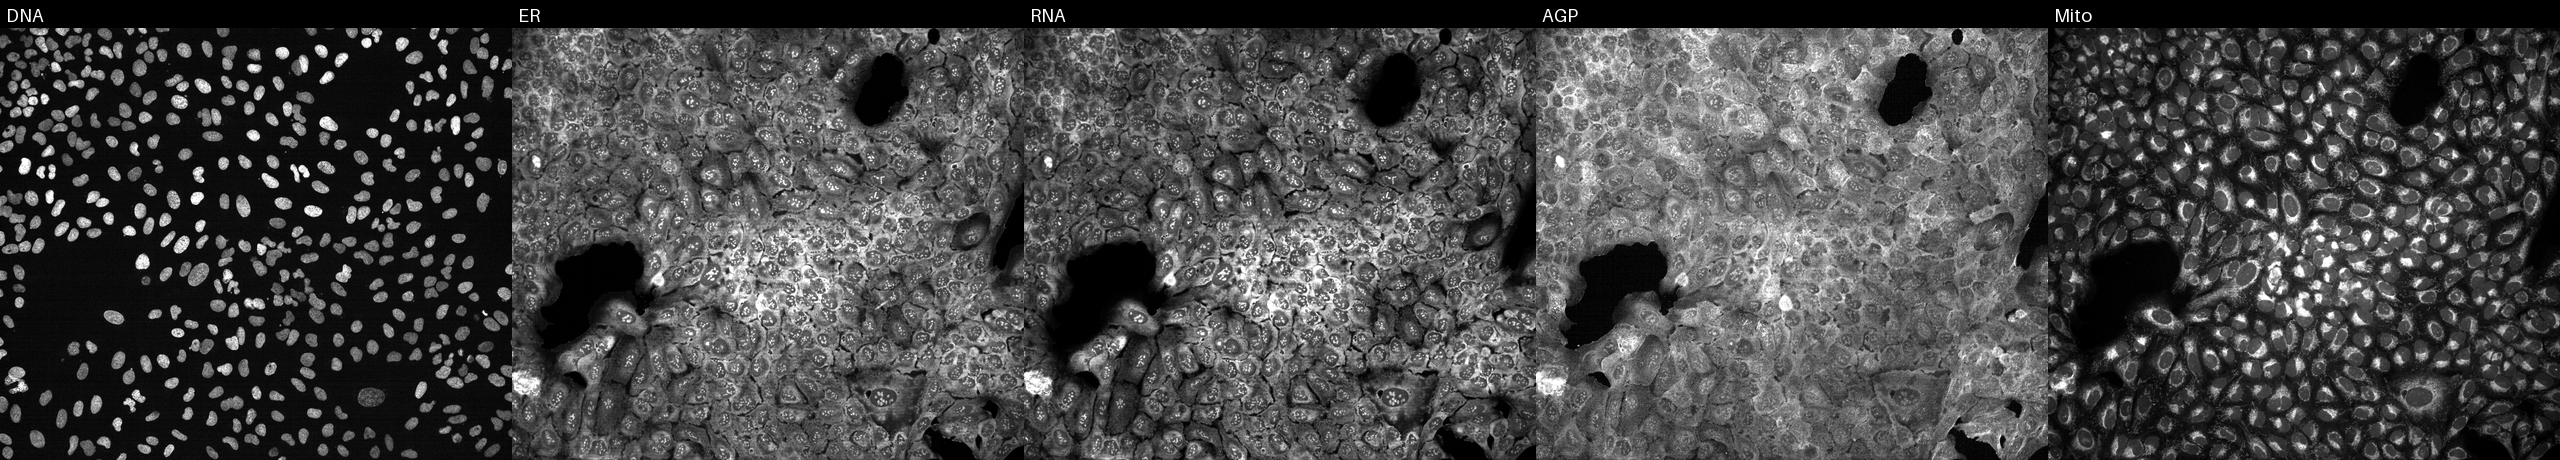
Panels show, left to right, Hoechst 33342, concanavalin A, SYTO 14, phalloidin and WGA, MitoTracker. U2OS osteosarcoma cells with CD163 knocked out by CRISPR. Cell Painting assay, JUMP-CP dataset.